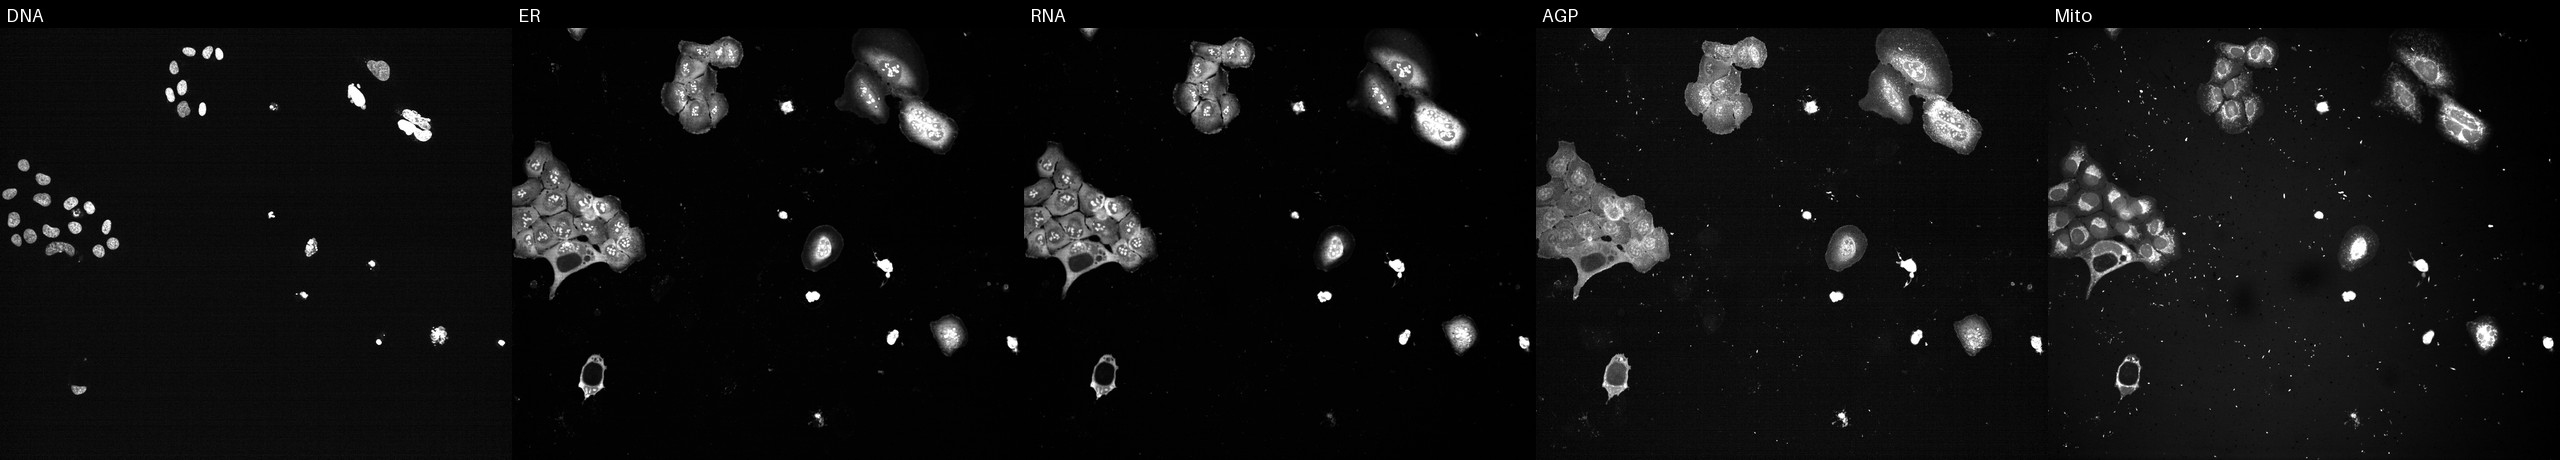
High-content fluorescence microscopy (Cell Painting). Cell line: U2OS. Perturbation: with PLK1 knocked out by CRISPR (positive control) (JUMP id JCP2022_805264). Channels (left→right): DNA (nuclei); ER (endoplasmic reticulum); RNA (nucleoli and cytoplasmic RNA); AGP (actin cytoskeleton, Golgi, and plasma membrane); Mito (mitochondria).